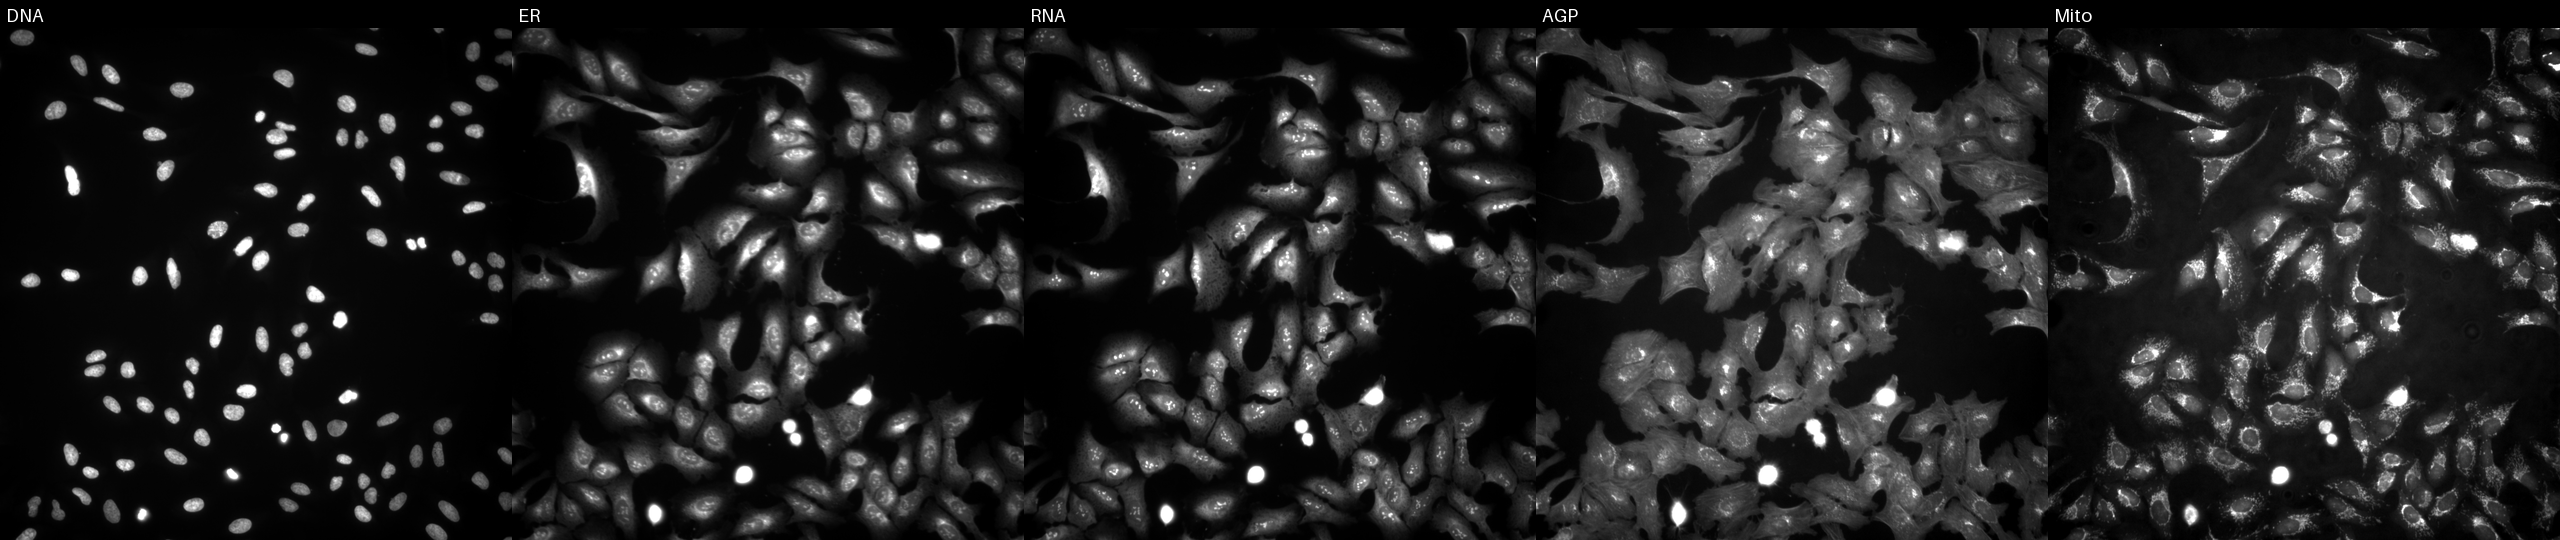
JUMP Cell Painting — ORF plate. U2OS cells transduced with an ORF construct for WDR31 (JUMP id JCP2022_904377). Panels show, left to right, DNA (nuclei); ER (endoplasmic reticulum); RNA (nucleoli and cytoplasmic RNA); AGP (actin cytoskeleton, Golgi, and plasma membrane); Mito (mitochondria).